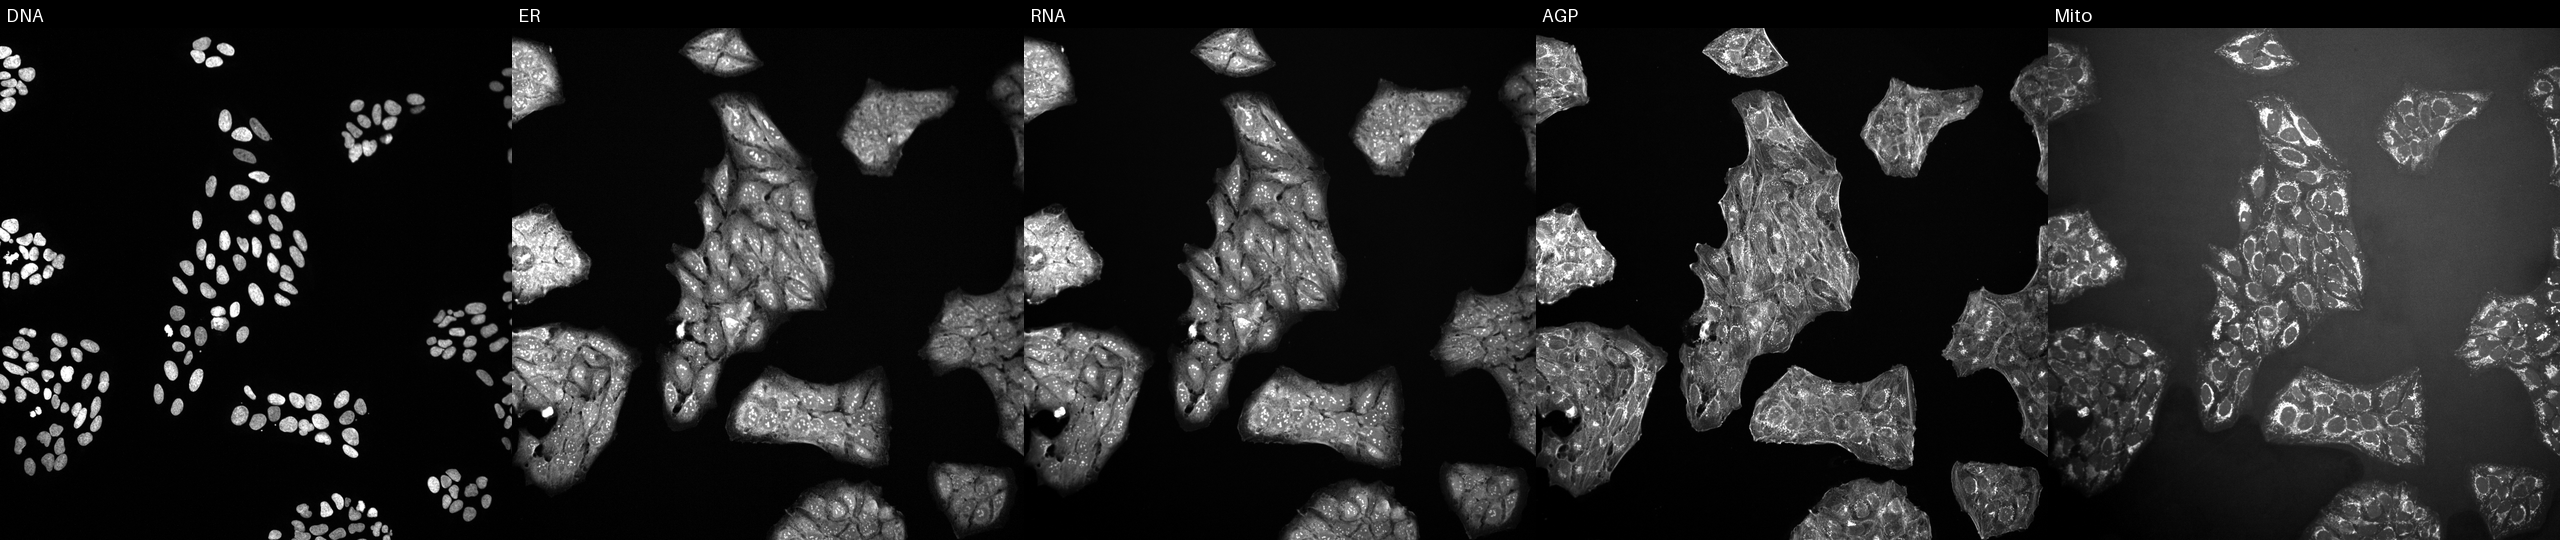
The five panels, left to right, show DNA (nuclei); ER (endoplasmic reticulum); RNA (nucleoli and cytoplasmic RNA); AGP (actin cytoskeleton, Golgi, and plasma membrane); Mito (mitochondria). U2OS osteosarcoma cells exposed to the positive-control compound LY2109761 (JUMP id JCP2022_035095). Cell Painting assay, JUMP-CP dataset.